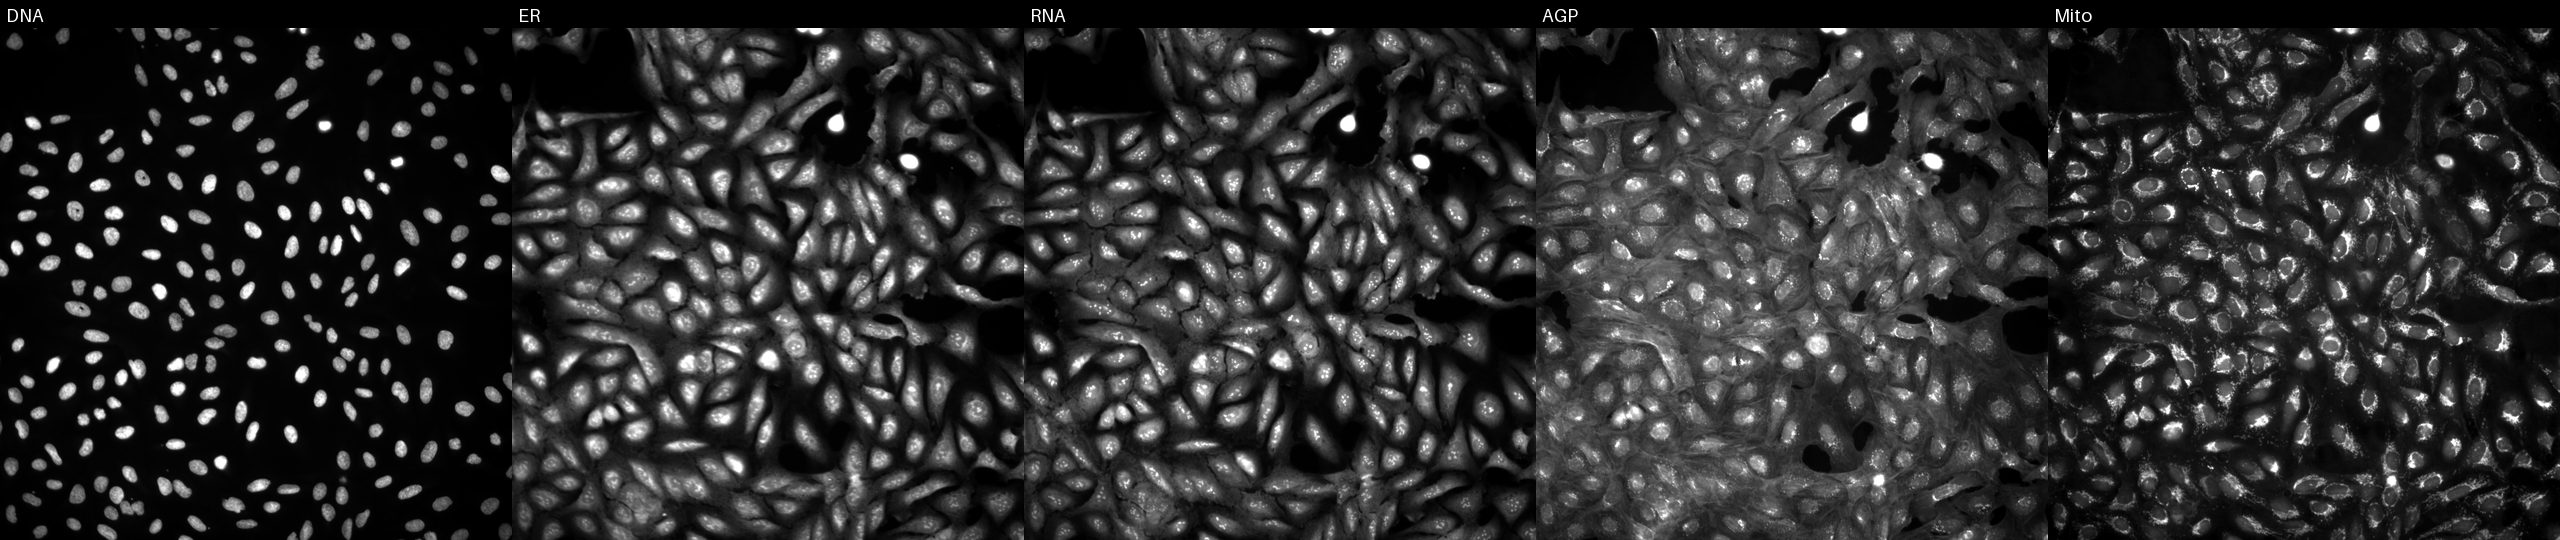
U2OS cells, Cell Painting assay, in an empty control well (no perturbation). Panels show, left to right, DNA, ER, RNA, AGP, and Mito. Each panel is percentile-stretched 16-bit fluorescence. Source 4, plate BR00124793, well N04.